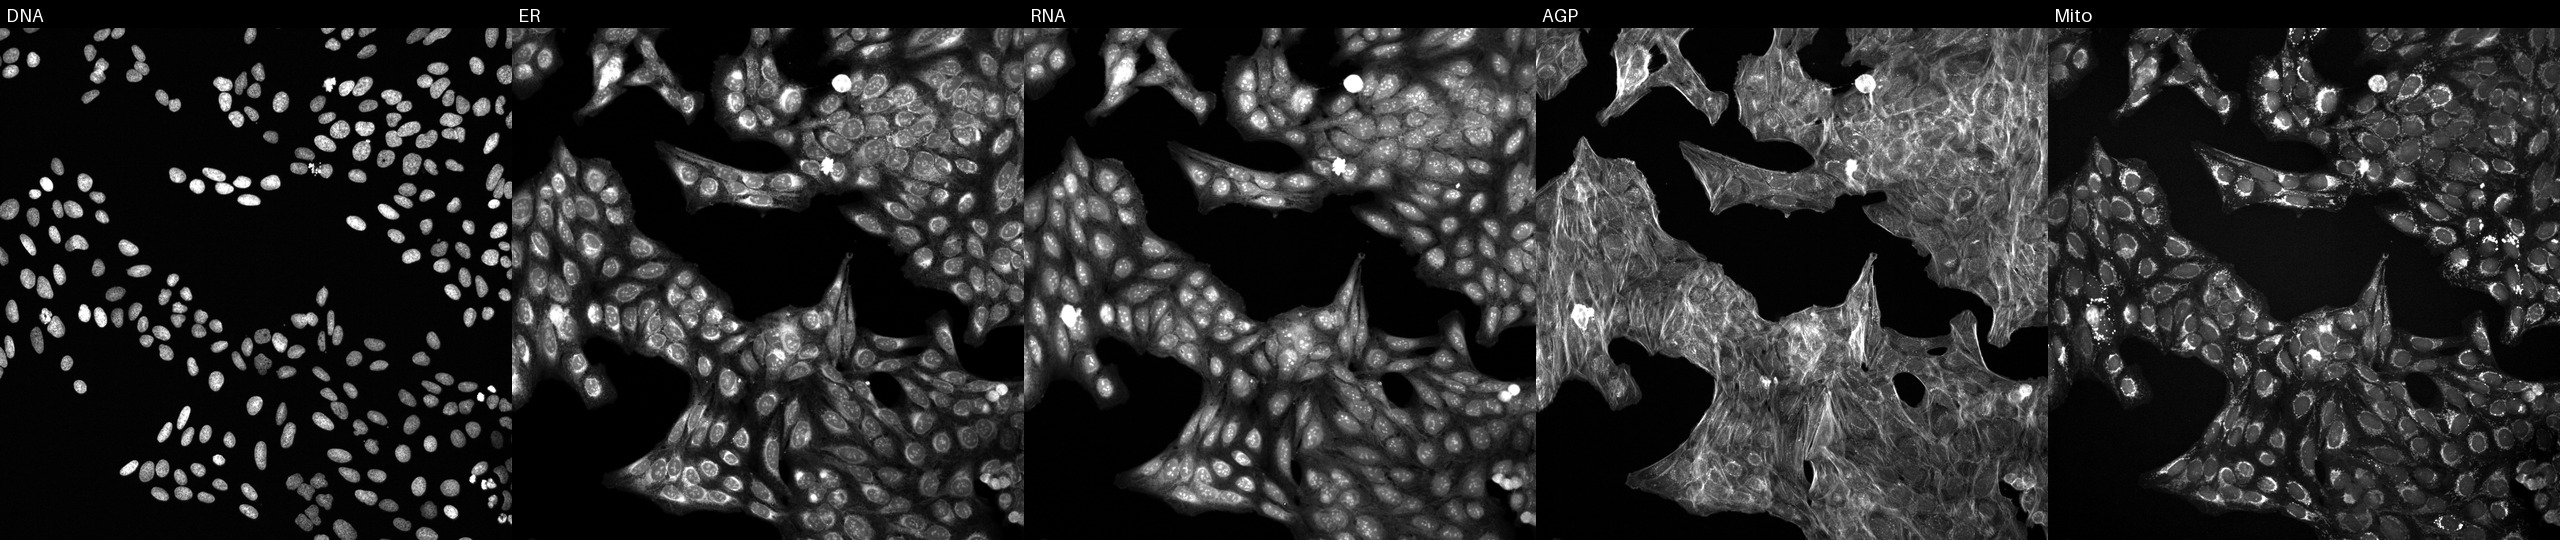
This image strip shows the five Cell Painting channels for a single field of U2OS cells treated with LY2109761 (positive-control compound) (JUMP id JCP2022_035095). Panels show, left to right, Hoechst 33342, concanavalin A, SYTO 14, phalloidin and WGA, MitoTracker. Source 6, plate 110000293083, well A24.